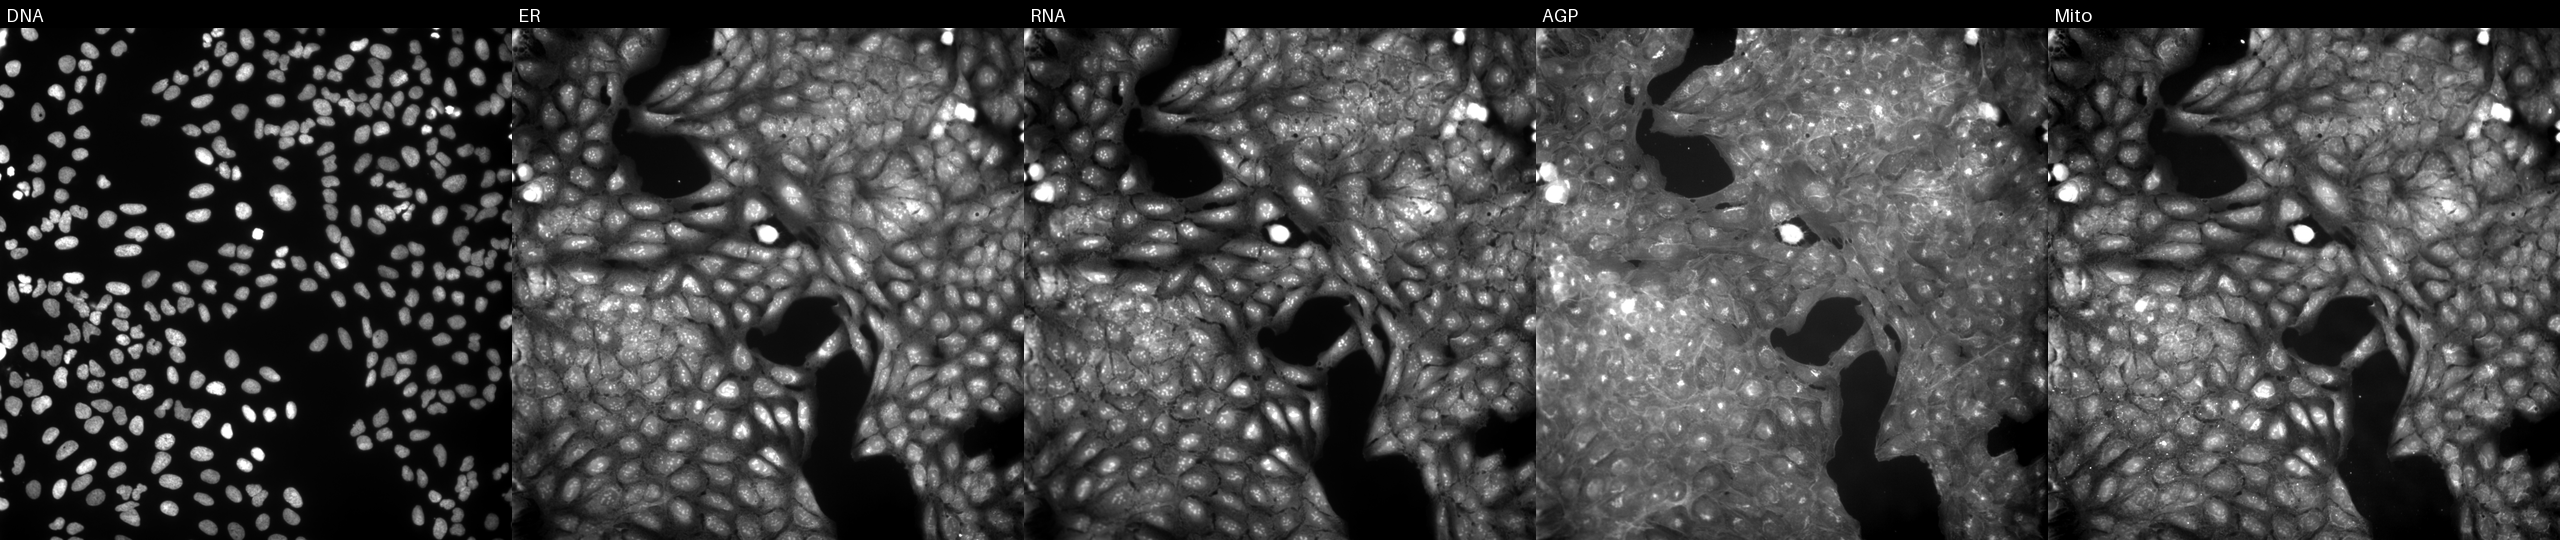
High-content fluorescence microscopy (Cell Painting). Cell line: U2OS. Perturbation: exposed to a small-molecule compound. From left to right: DNA (nuclei); ER (endoplasmic reticulum); RNA (nucleoli and cytoplasmic RNA); AGP (actin cytoskeleton, Golgi, and plasma membrane); Mito (mitochondria).